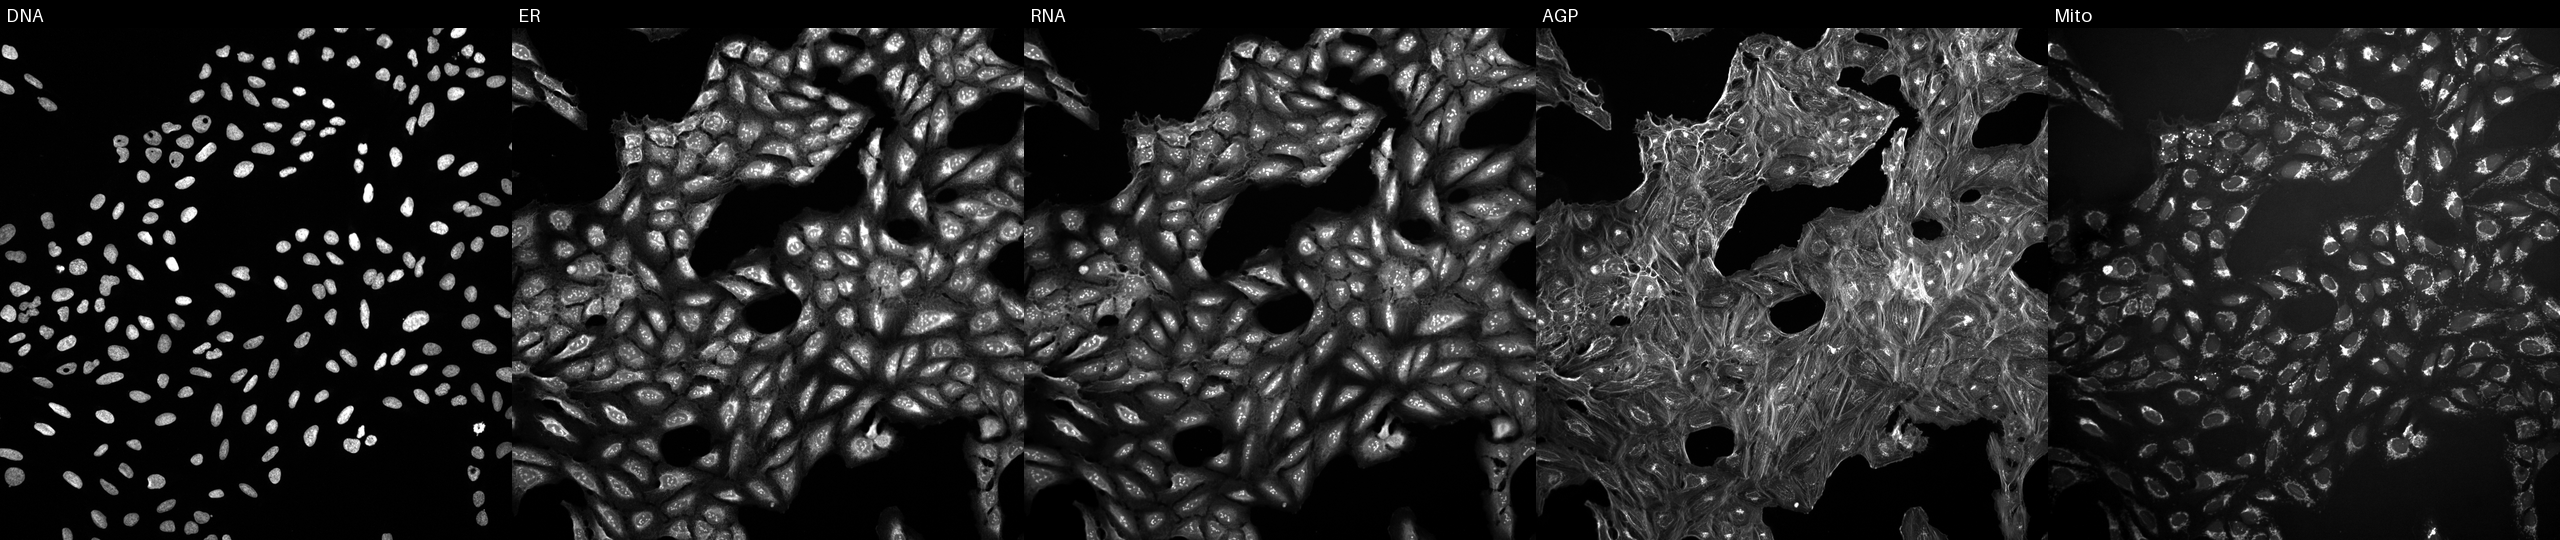
U2OS cells, Cell Painting assay, treated with a small-molecule compound [SMILES: CC(C)COCC(CN(Cc1ccccc1)c1ccccc1)N1CCCC1]. The five panels, left to right, show DNA, ER, RNA, AGP, and Mito. Each panel is percentile-stretched 16-bit fluorescence.